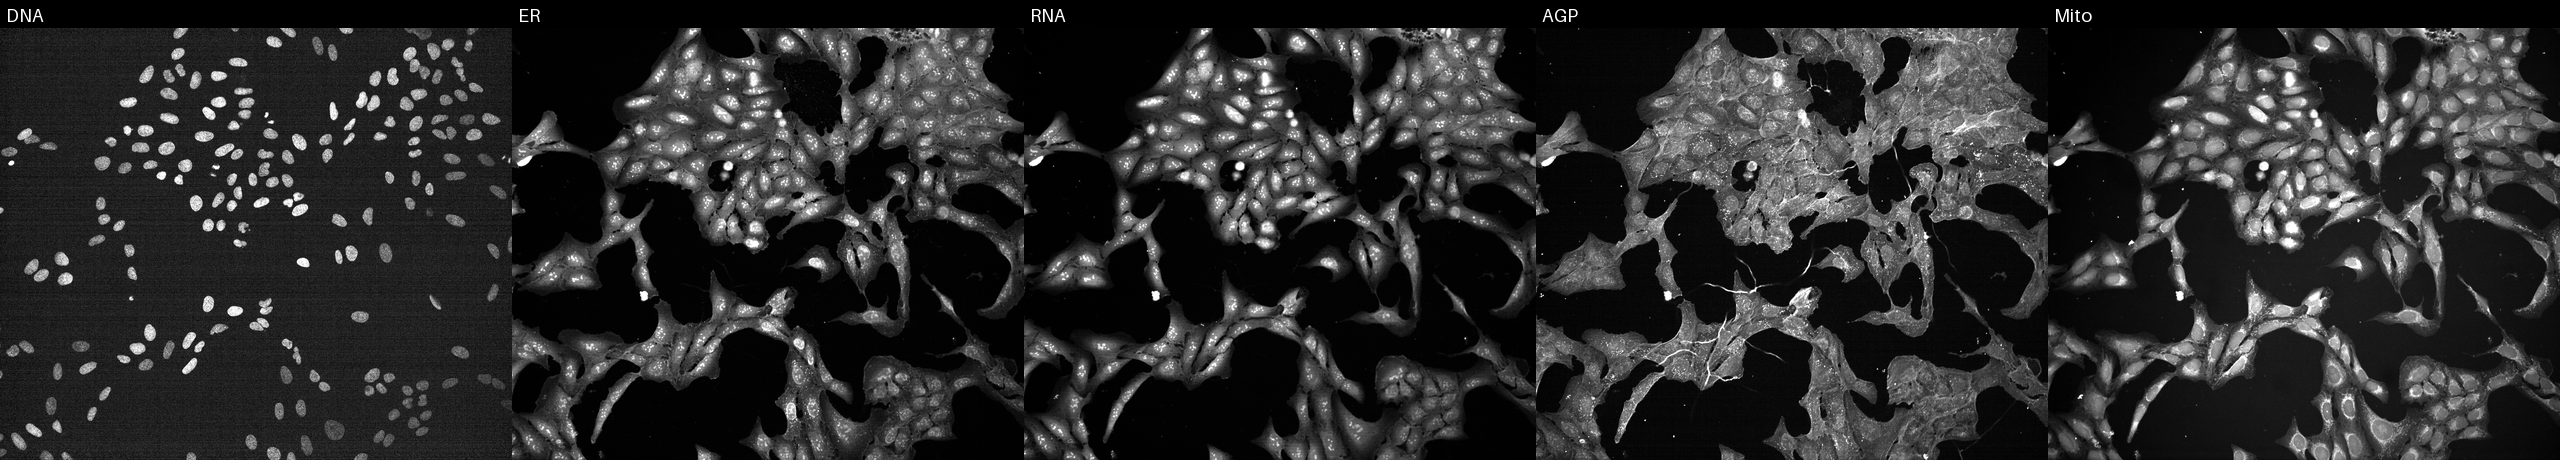
This image strip shows the five Cell Painting channels for a single field of U2OS cells perturbed with a small-molecule compound (InChIKey HJYYPODYNSCCOU-UHFFFAOYSA-N) [SMILES: COC1C=COC2(C)Oc3c(C)c(O)c4c(O)c(cc(O)c4c3C2=O)NC(=O)C(C)=CC=CC(C)C(O)C(C)C(O)C(C)C(OC(C)=O)C1C] (JUMP id JCP2022_030713). Panels show, left to right, DNA, ER, RNA, AGP, and Mito.